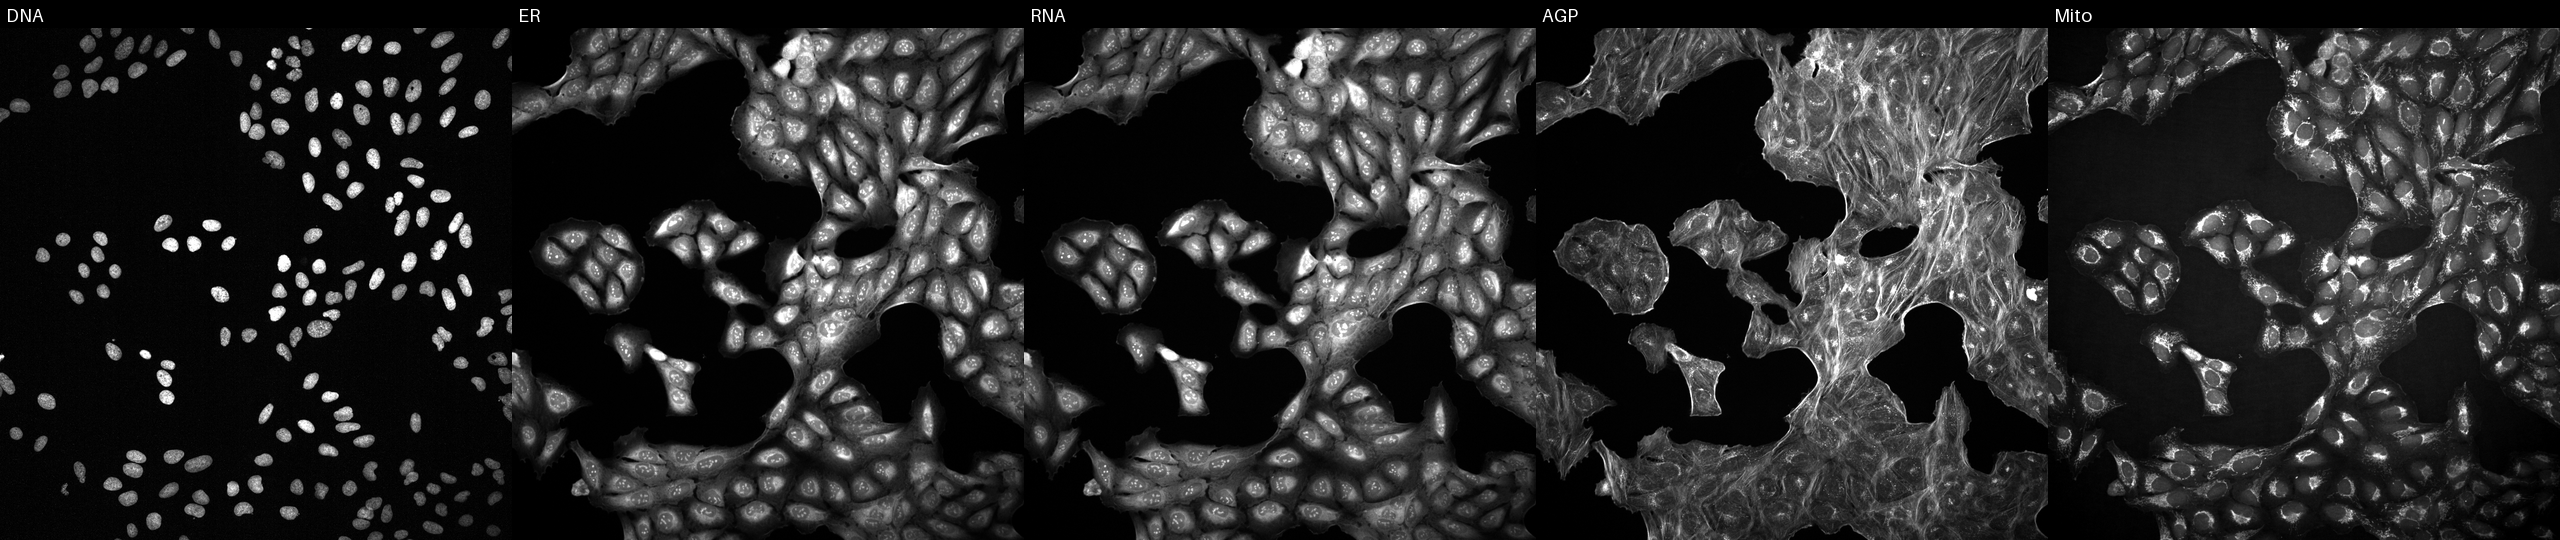
High-content fluorescence microscopy (Cell Painting). Cell line: U2OS. Perturbation: with an unidentified perturbation (not annotated in JUMP metadata). Panels show, left to right, DNA (nuclei); ER (endoplasmic reticulum); RNA (nucleoli and cytoplasmic RNA); AGP (actin cytoskeleton, Golgi, and plasma membrane); Mito (mitochondria). Source 2, plate 1053601756, well L19.